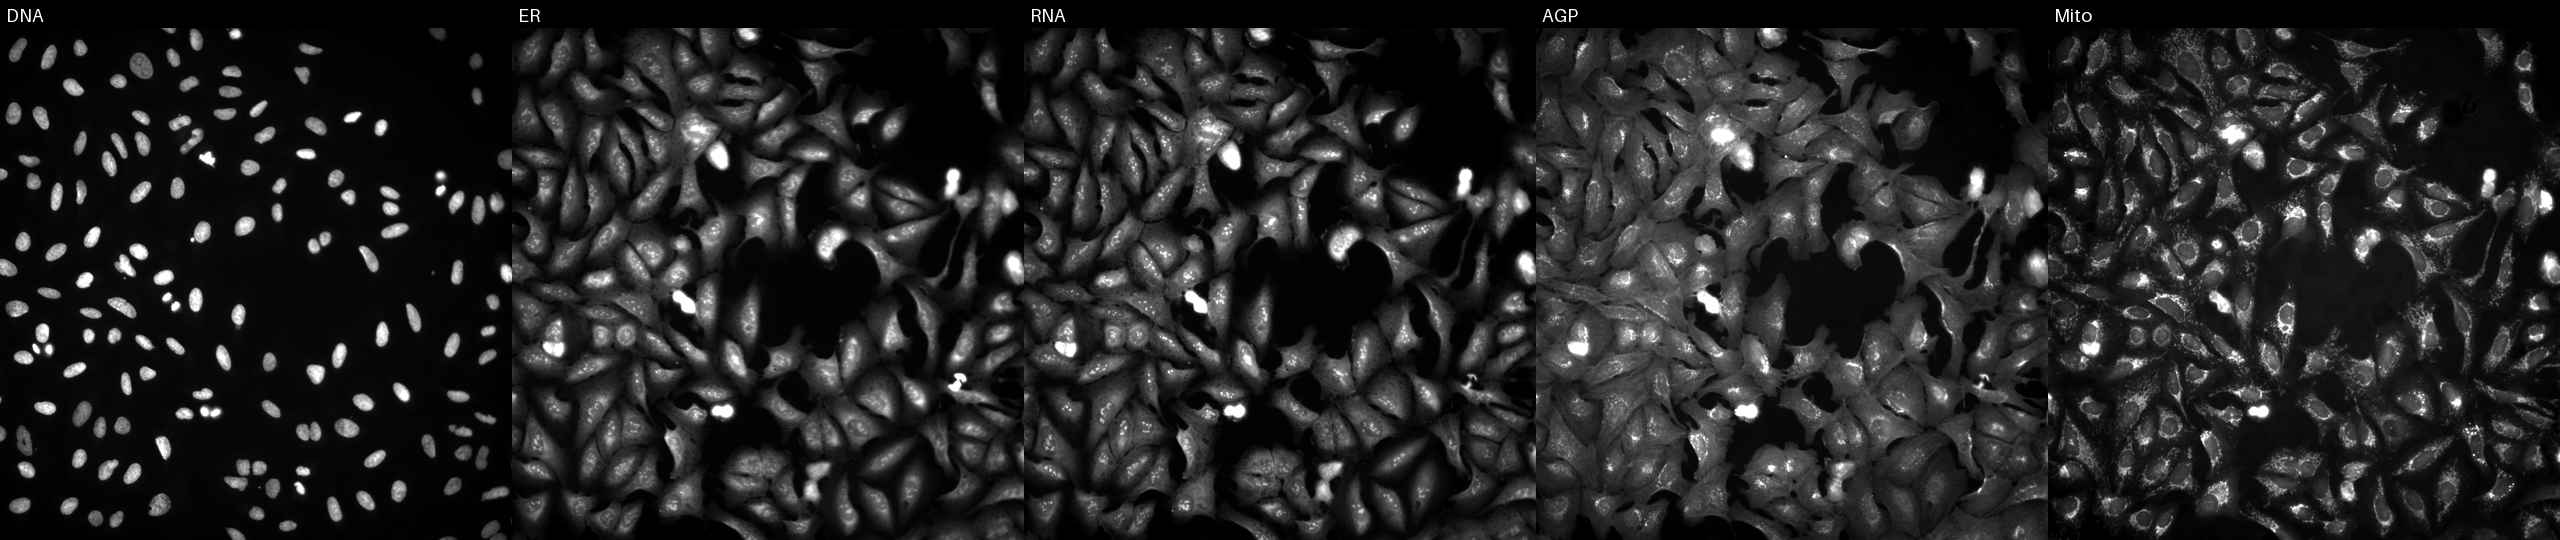
Channels (left→right): DNA, ER, RNA, AGP, and Mito. U2OS osteosarcoma cells with BOLA1 overexpressed (ORF) (JUMP id JCP2022_902984). Cell Painting assay, JUMP-CP dataset. Source 4, plate BR00124787, well I18.